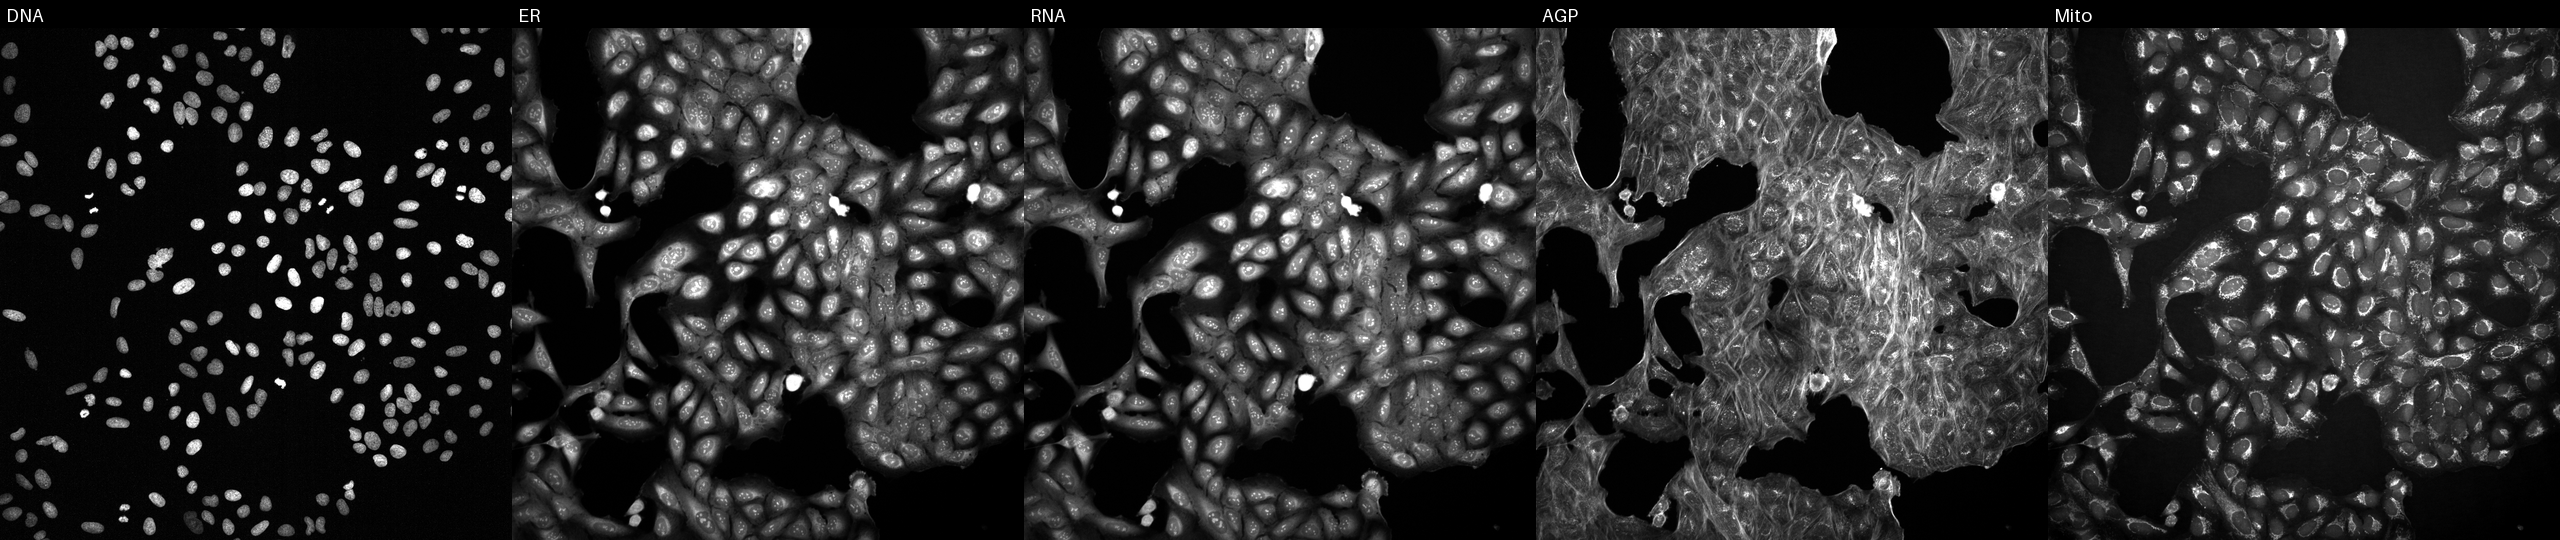
This image strip shows the five Cell Painting channels for a single field of U2OS cells with an unidentified perturbation (not annotated in JUMP metadata). The five panels, left to right, show Hoechst 33342, concanavalin A, SYTO 14, phalloidin and WGA, MitoTracker.